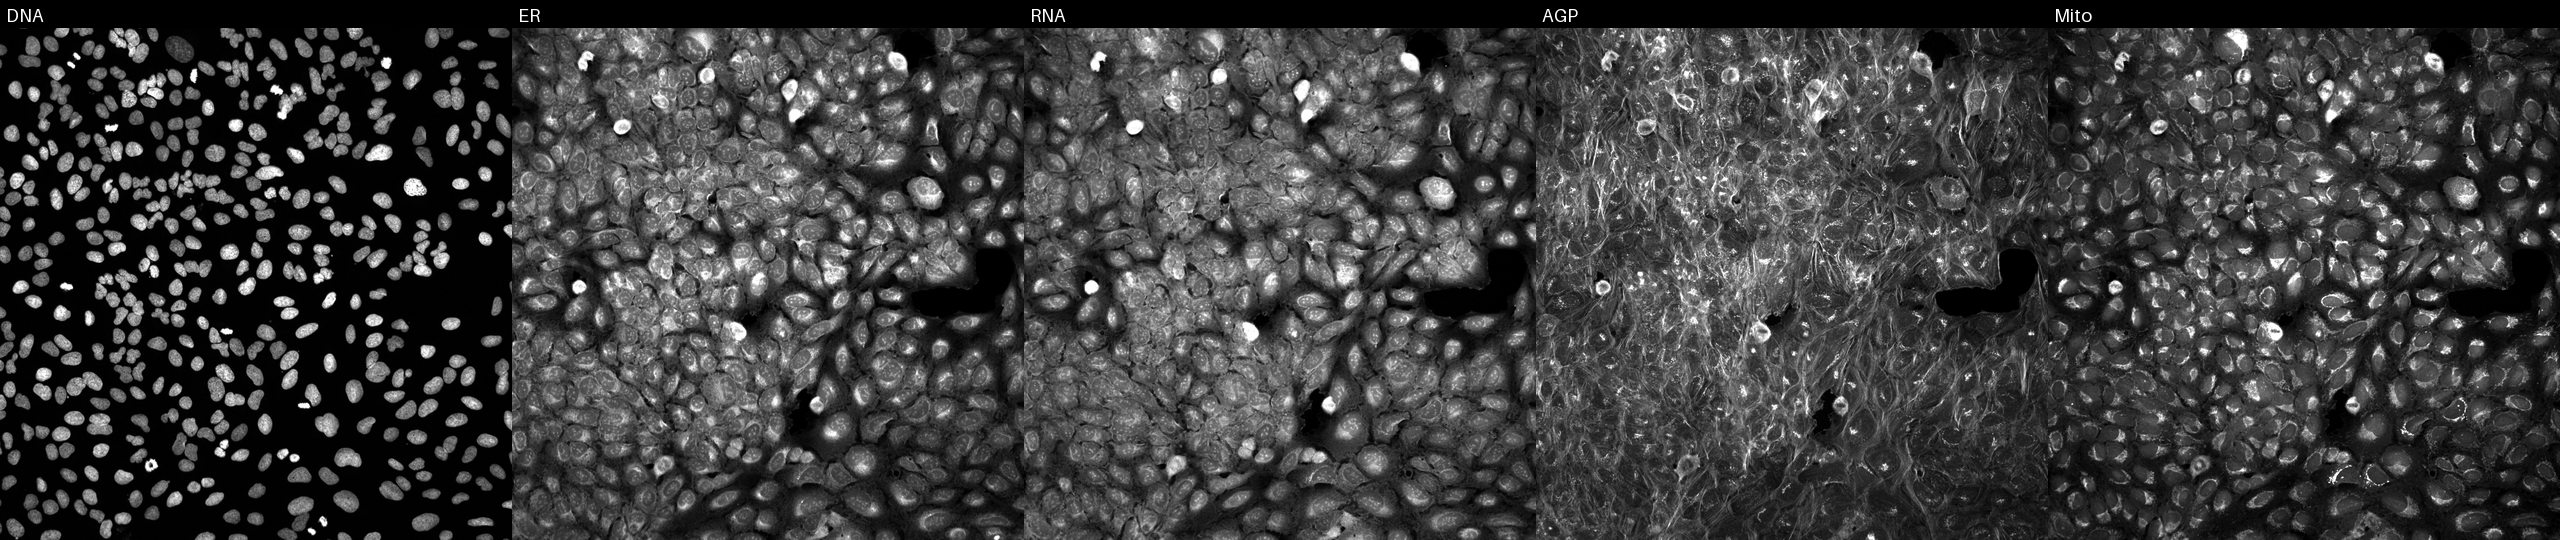
Channels (left→right): Hoechst 33342, concanavalin A, SYTO 14, phalloidin and WGA, MitoTracker. U2OS osteosarcoma cells exposed to DMSO alone as a negative control (JUMP id JCP2022_033924). Cell Painting assay, JUMP-CP dataset. Source 5, plate ACPJUM032, well K24.